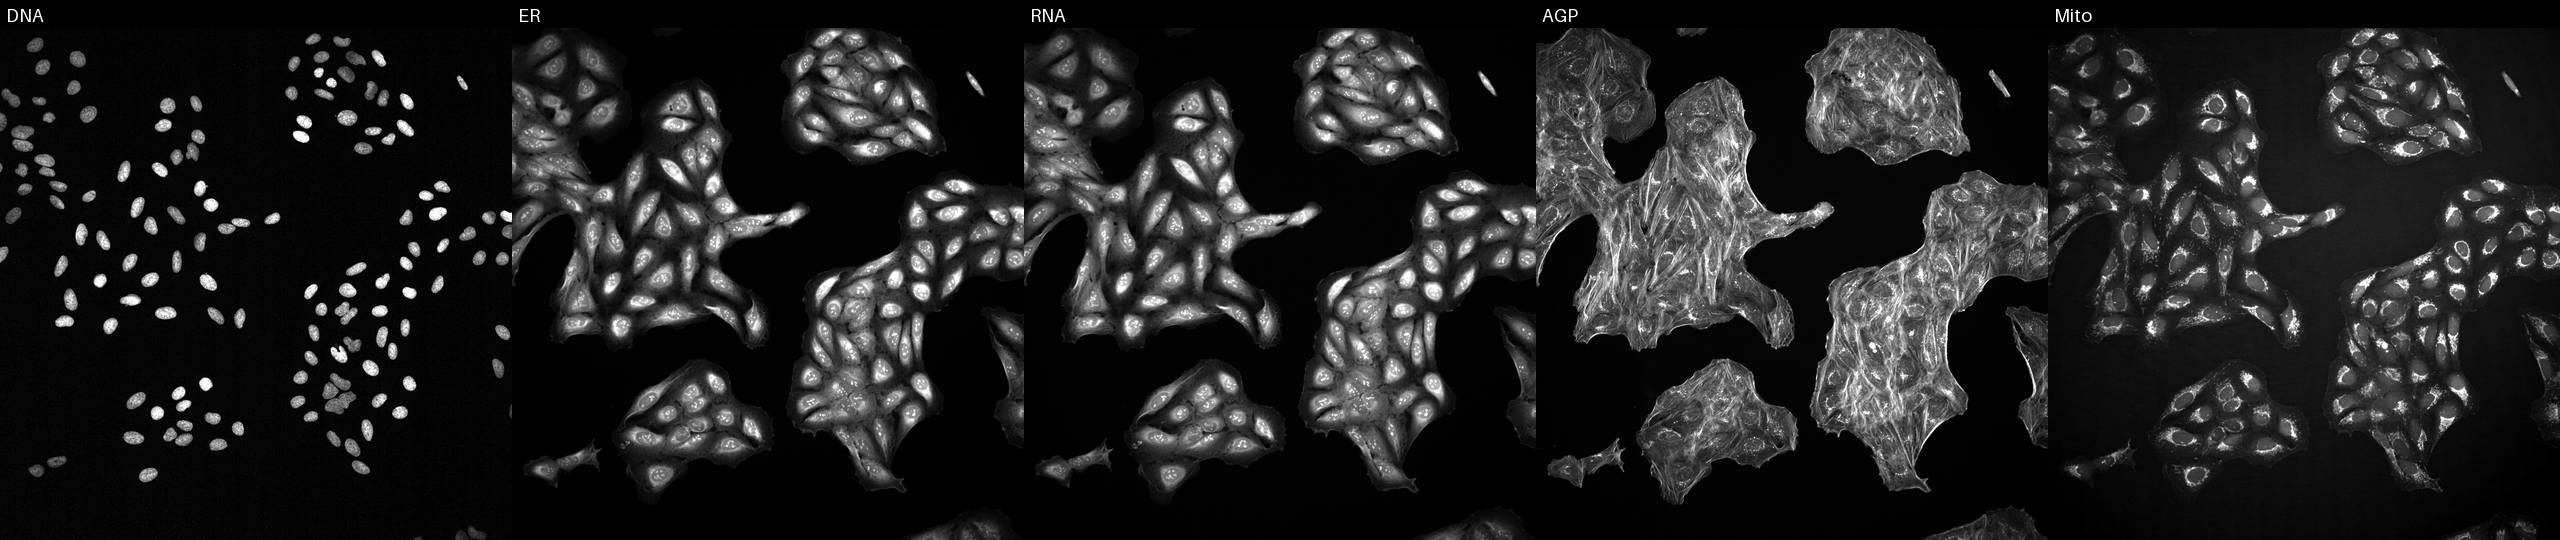
High-content fluorescence microscopy (Cell Painting). Cell line: U2OS. Perturbation: perturbed with a small-molecule compound (InChIKey QIHBWVVVRYYYRO-UHFFFAOYSA-N) [SMILES: CC(NC(=O)CCc1nc(=O)c2ccccc2[nH]1)c1ccccc1]. The five panels, left to right, show DNA, ER, RNA, AGP, and Mito. Source 2, plate 1053600674, well E06.